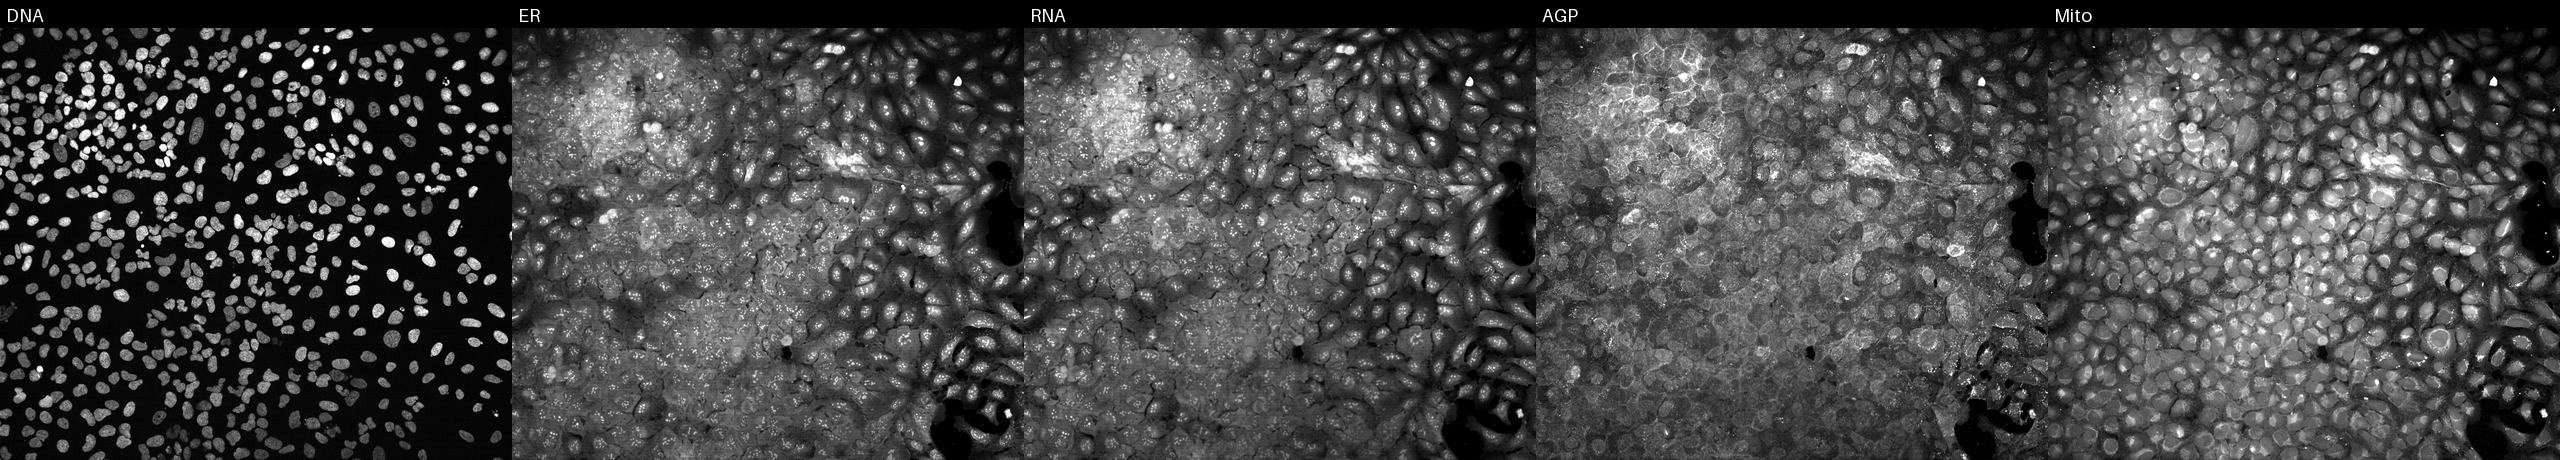
This image strip shows the five Cell Painting channels for a single field of U2OS cells following CRISPR knockout of FAHD2B (JUMP id JCP2022_802258). The five panels, left to right, show DNA (nuclei); ER (endoplasmic reticulum); RNA (nucleoli and cytoplasmic RNA); AGP (actin cytoskeleton, Golgi, and plasma membrane); Mito (mitochondria). Source 13, plate CP-CC9-R1-01, well O03.